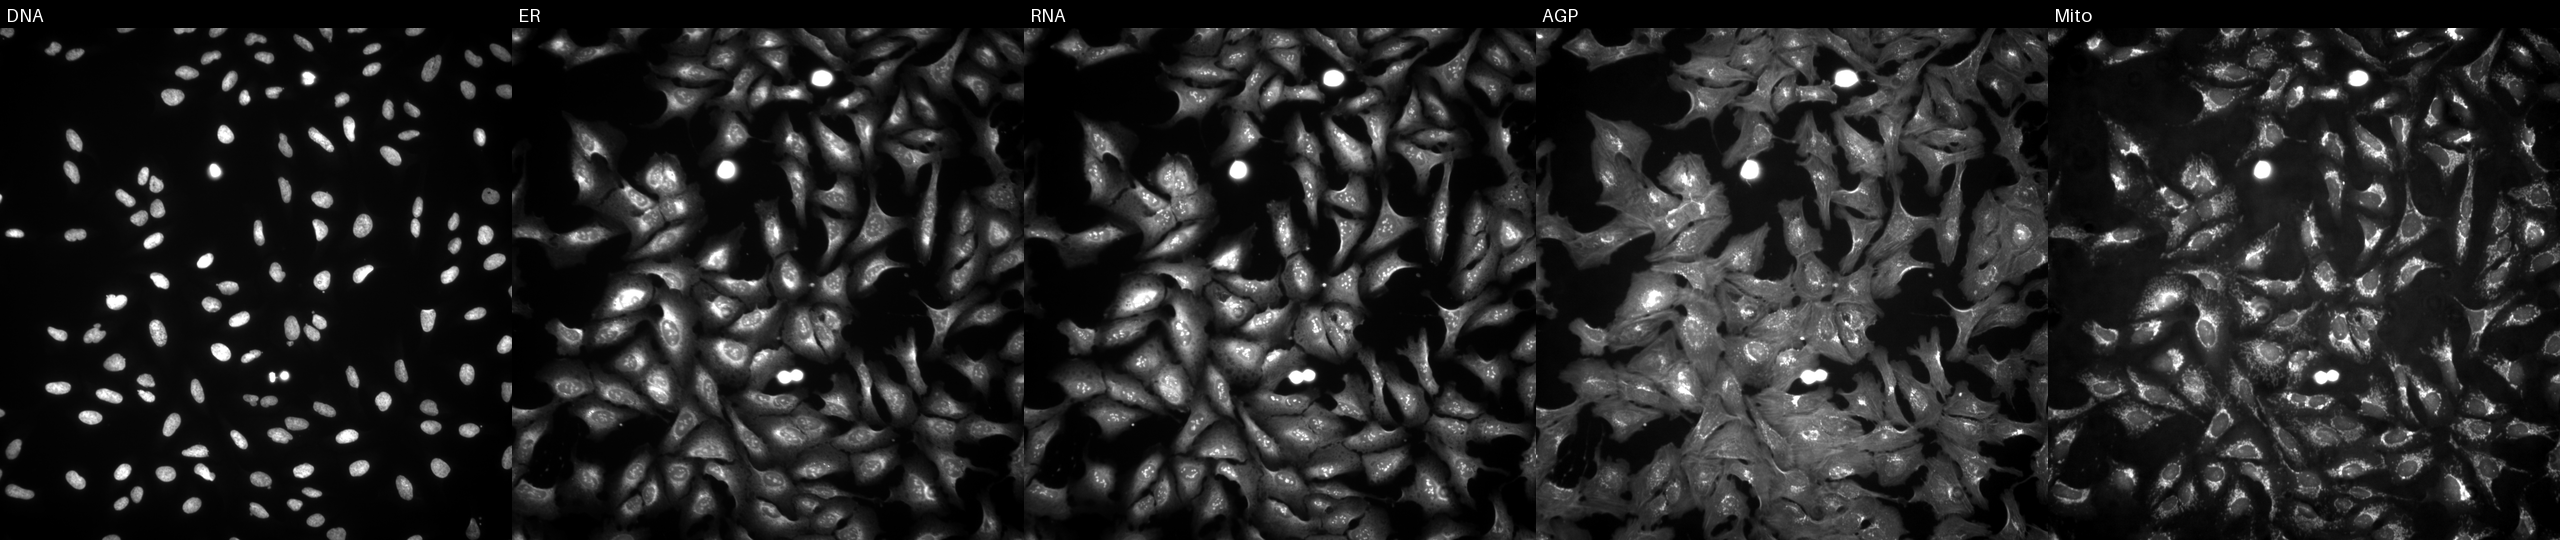
From left to right: Hoechst 33342, concanavalin A, SYTO 14, phalloidin and WGA, MitoTracker. U2OS osteosarcoma cells transduced with an ORF construct for C8orf74 (JUMP id JCP2022_904871). Cell Painting assay, JUMP-CP dataset.